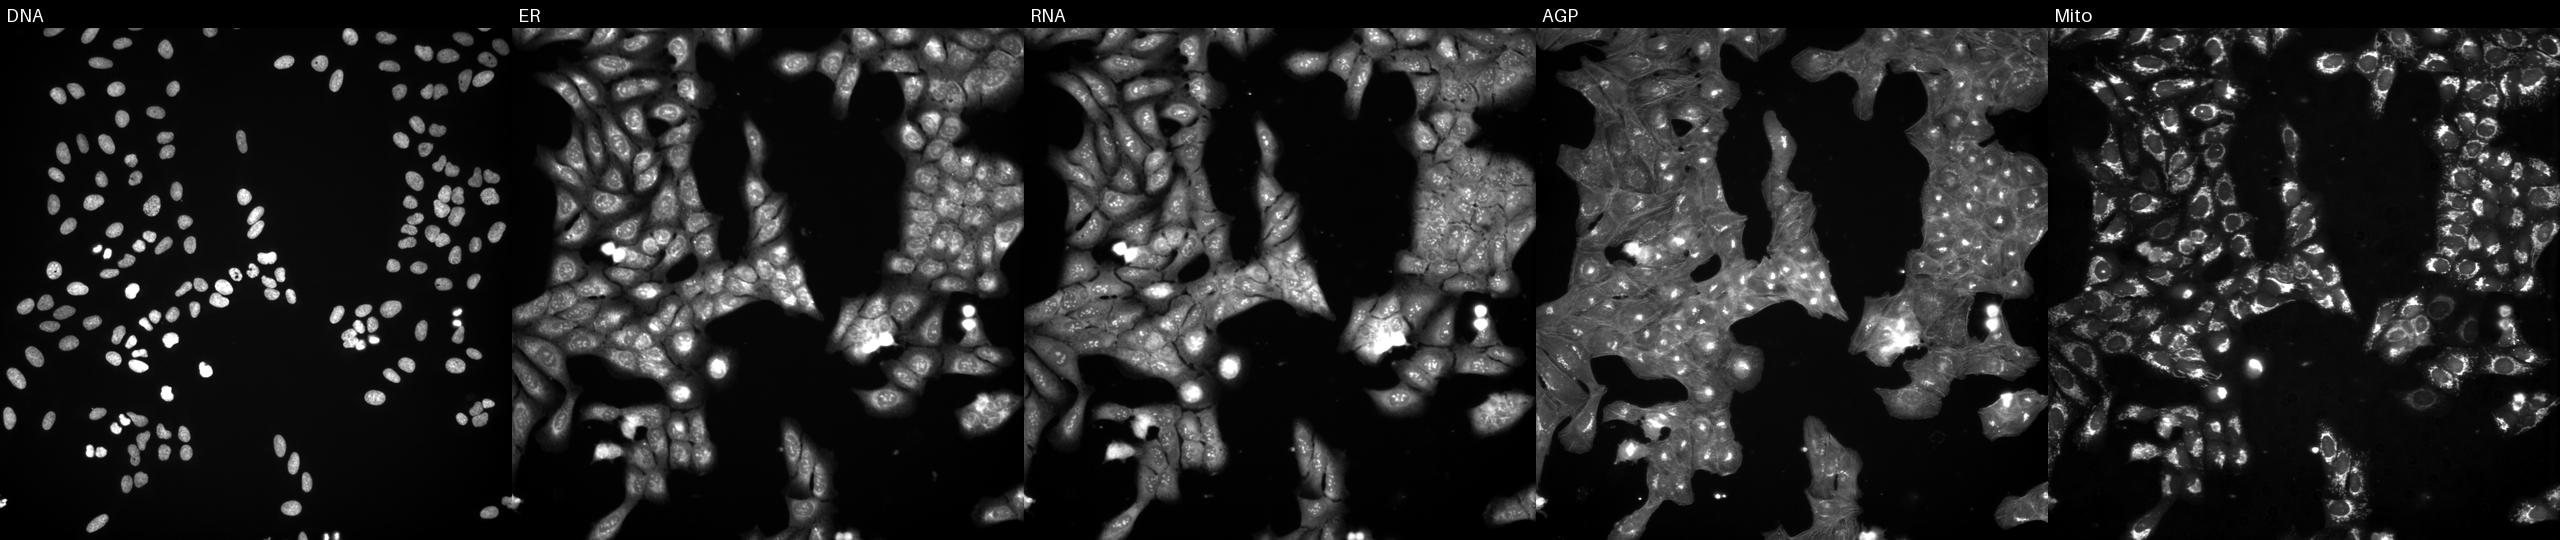
U2OS cells, Cell Painting assay, perturbed with a small-molecule compound (InChIKey BCKFXCUZPODDKB-UHFFFAOYSA-N) [SMILES: Oc1cc(Nc2ccc(N3CCOCC3)cc2)c(O)n1-c1cccc(C(F)(F)F)c1]. Panels show, left to right, DNA, ER, RNA, AGP, and Mito. Each panel is percentile-stretched 16-bit fluorescence.